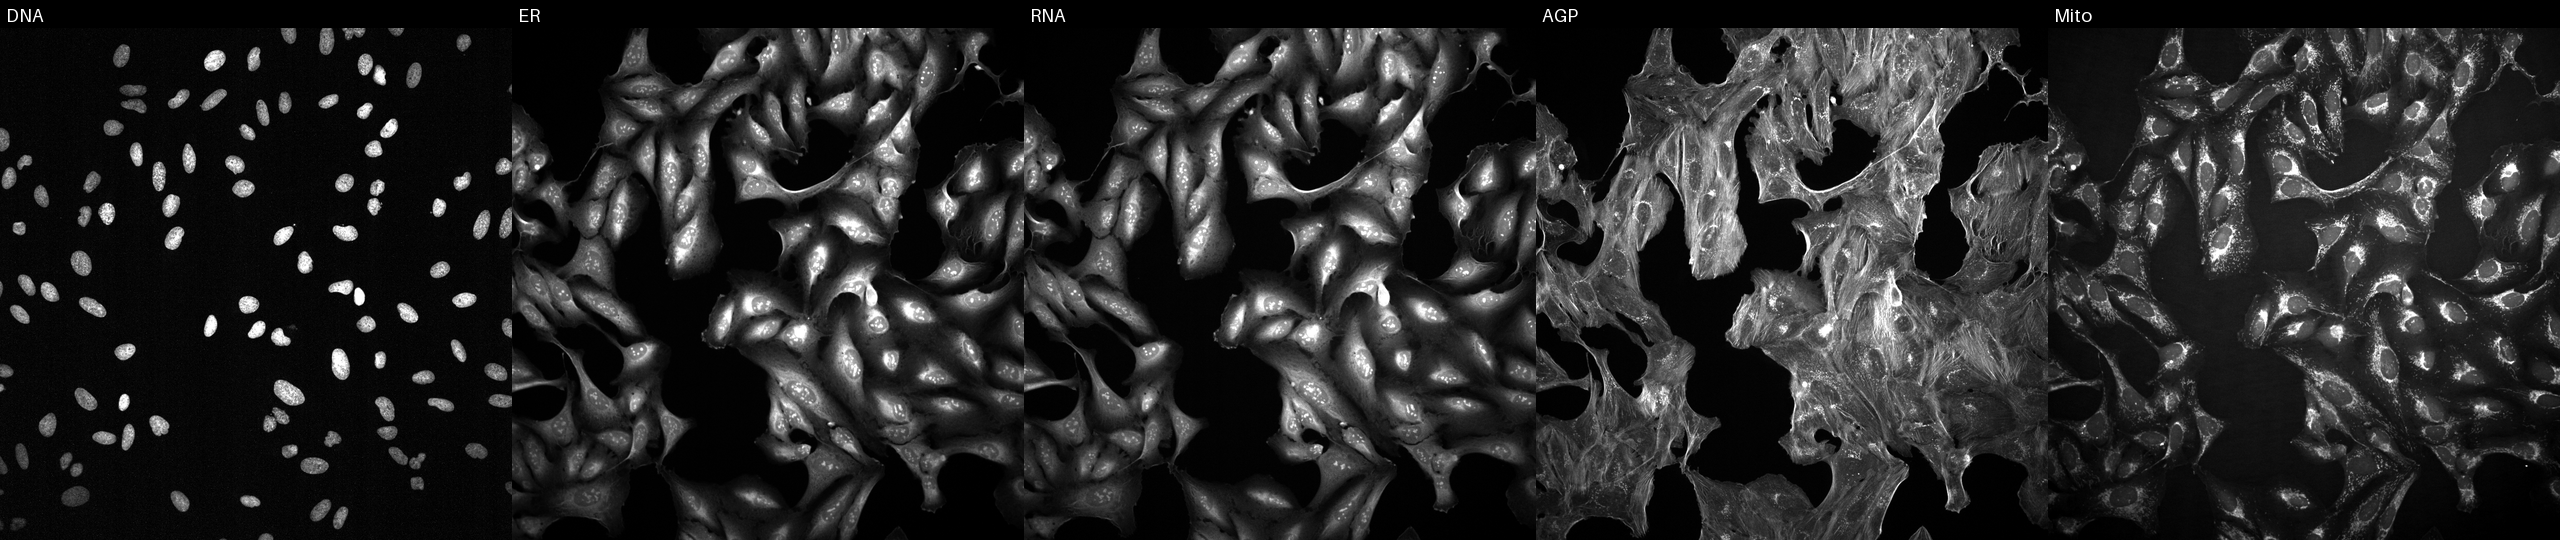
U2OS cells, Cell Painting assay, exposed to a small-molecule compound. From left to right: DNA (nuclei); ER (endoplasmic reticulum); RNA (nucleoli and cytoplasmic RNA); AGP (actin cytoskeleton, Golgi, and plasma membrane); Mito (mitochondria). Each panel is percentile-stretched 16-bit fluorescence.